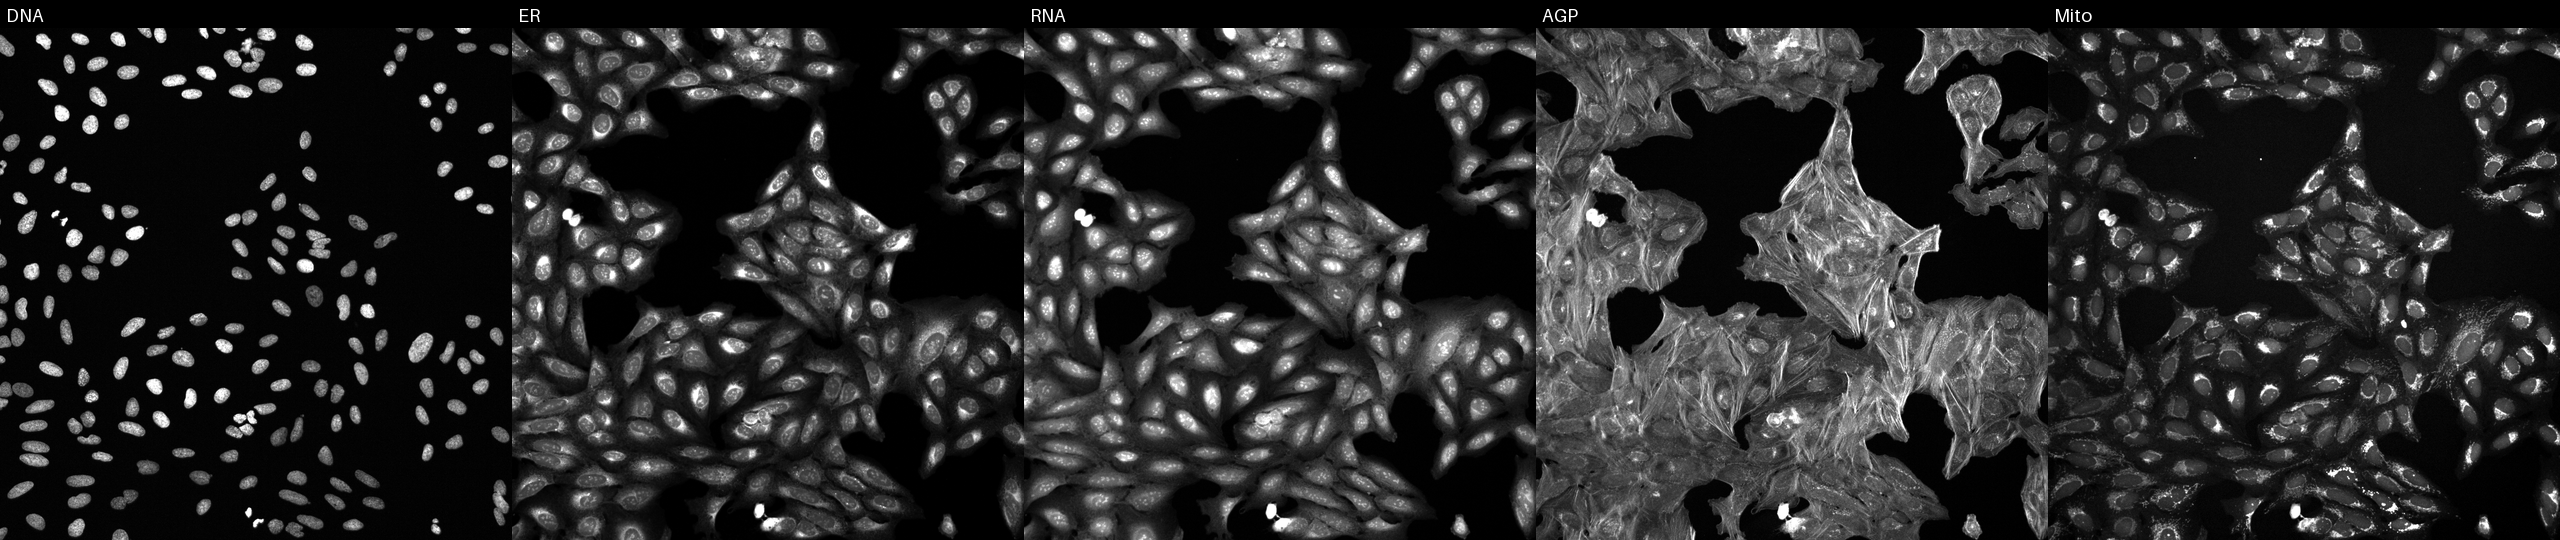
JUMP Cell Painting — TARGET2 plate. U2OS cells exposed to a small-molecule compound (InChIKey QIHBWVVVRYYYRO-UHFFFAOYSA-N) [SMILES: CC(NC(=O)CCc1nc(=O)c2ccccc2[nH]1)c1ccccc1] (JUMP id JCP2022_073628). From left to right: DNA, ER, RNA, AGP, and Mito. Source 6, plate 110000293093, well E06.